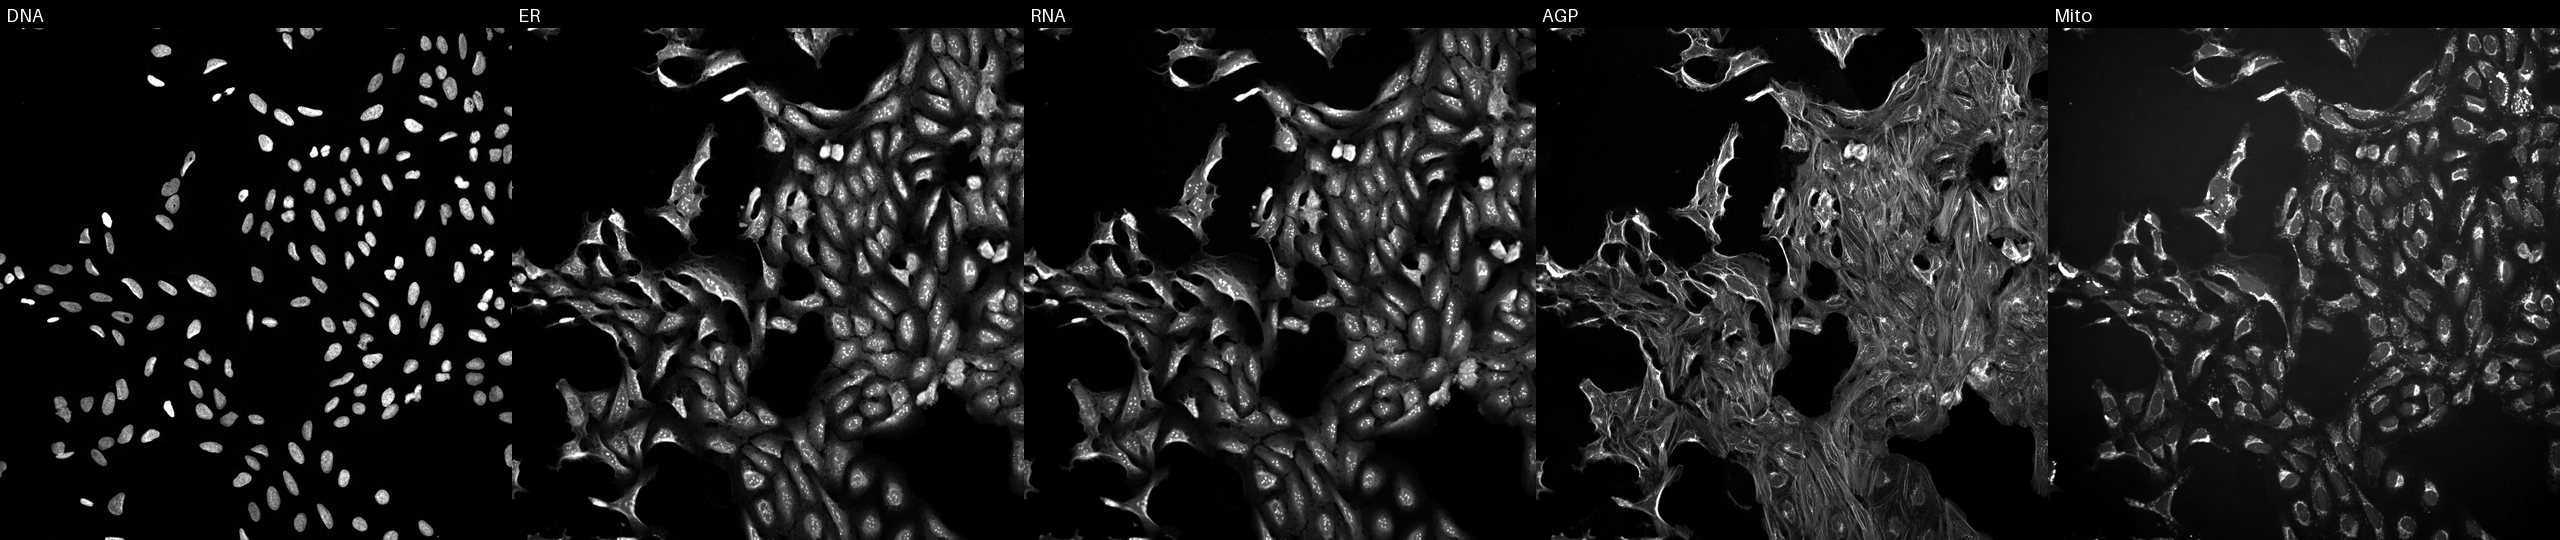
Five-channel Cell Painting image of U2OS cells treated with DMSO vehicle only (negative control) (JUMP id JCP2022_033924). The five panels, left to right, show DNA (nuclei); ER (endoplasmic reticulum); RNA (nucleoli and cytoplasmic RNA); AGP (actin cytoskeleton, Golgi, and plasma membrane); Mito (mitochondria).